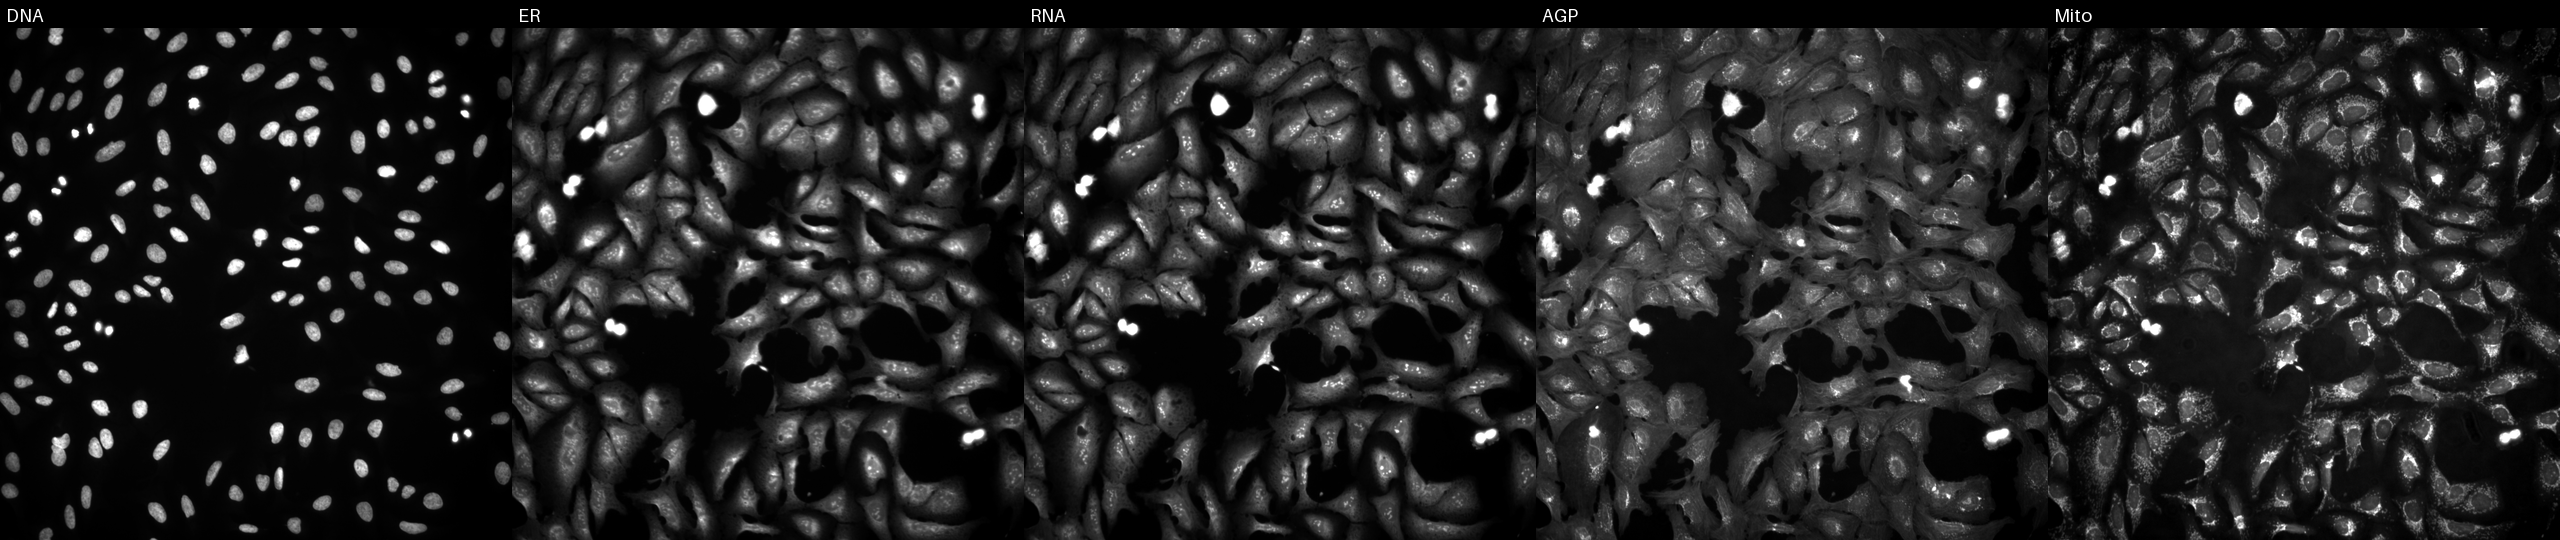
JUMP Cell Painting — ORF plate. U2OS cells with KLK11 overexpressed (ORF). The five panels, left to right, show Hoechst 33342, concanavalin A, SYTO 14, phalloidin and WGA, MitoTracker. Source 4, plate BR00124787, well B24.